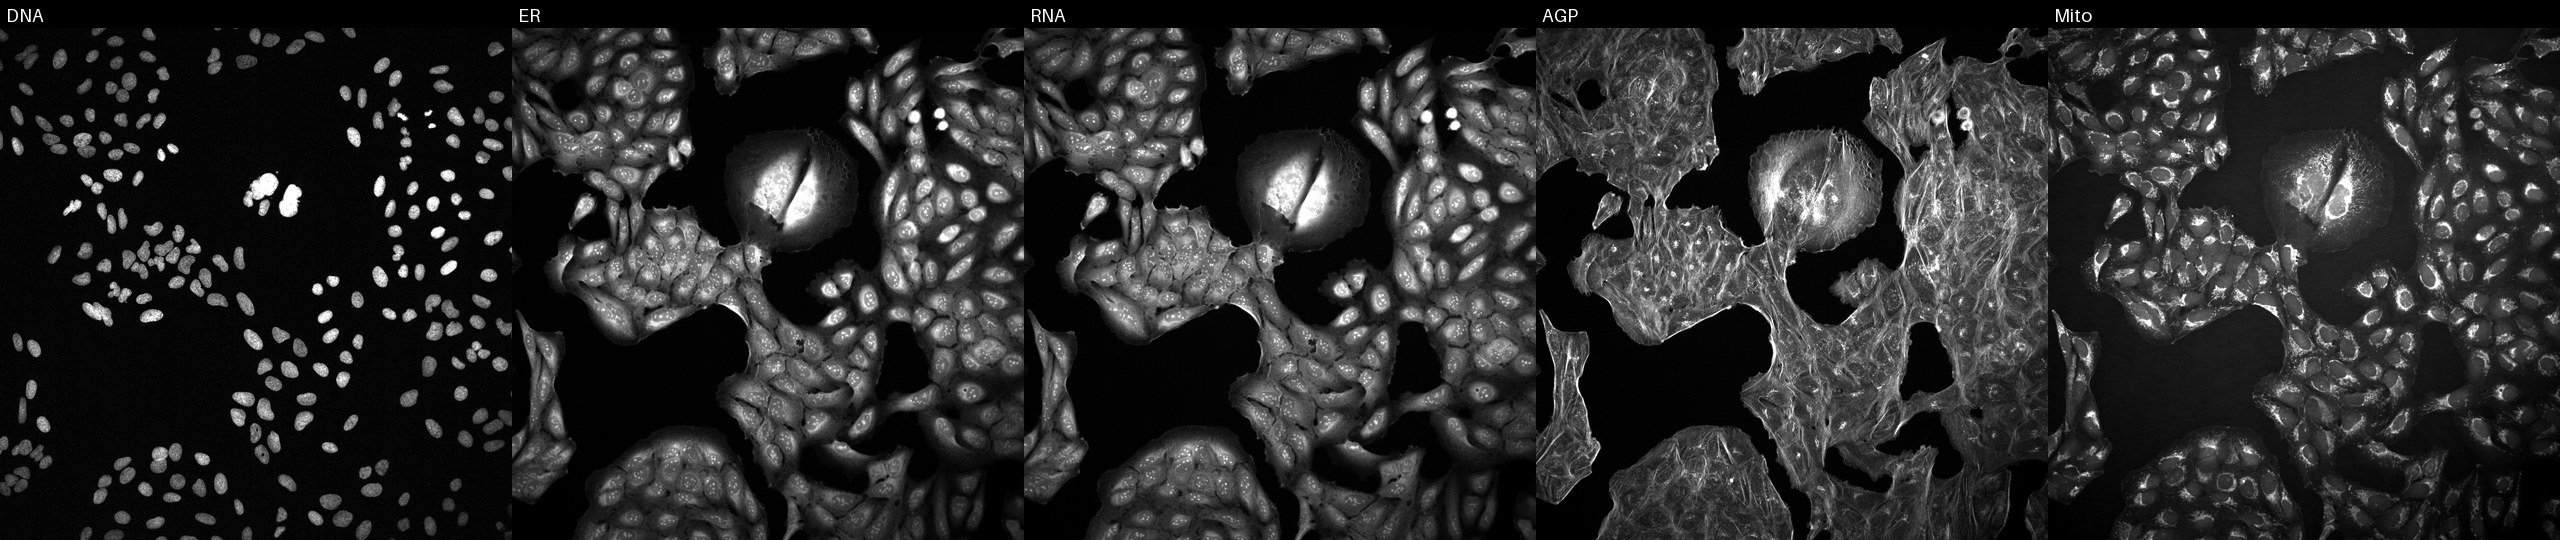
High-content fluorescence microscopy (Cell Painting). Cell line: U2OS. Perturbation: treated with a small-molecule compound (InChIKey ALOBUEHUHMBRLE-UHFFFAOYSA-N) [SMILES: CCCCCCCN(CC)CCCC(O)c1ccc(NS(C)(=O)=O)cc1] (JUMP id JCP2022_002206). Channels (left→right): Hoechst 33342, concanavalin A, SYTO 14, phalloidin and WGA, MitoTracker. Source 2, plate 1053600674, well K20.